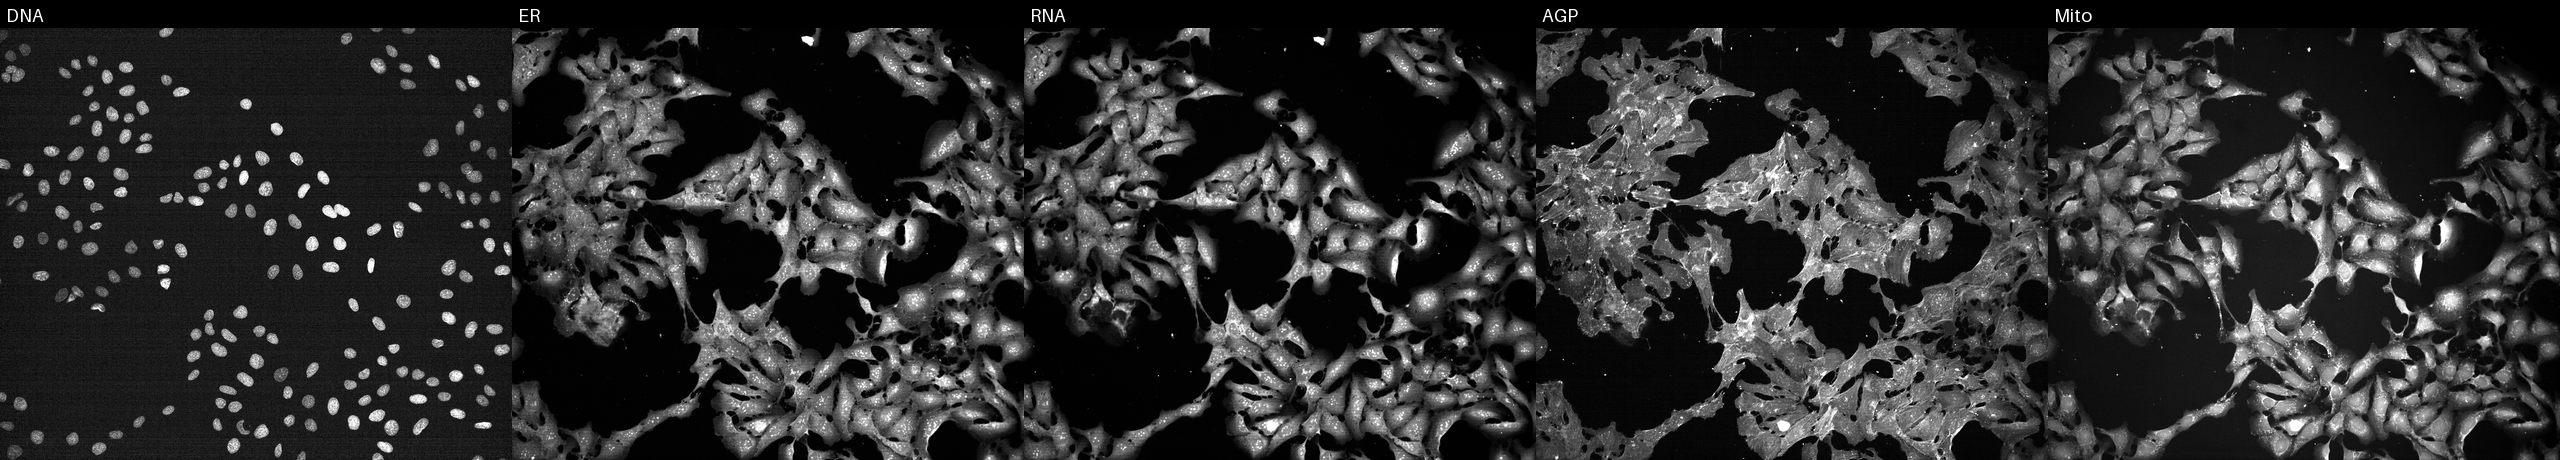
Five-channel Cell Painting image of U2OS cells exposed to the positive-control compound FK-866 (JUMP id JCP2022_046054). From left to right: DNA, ER, RNA, AGP, and Mito.